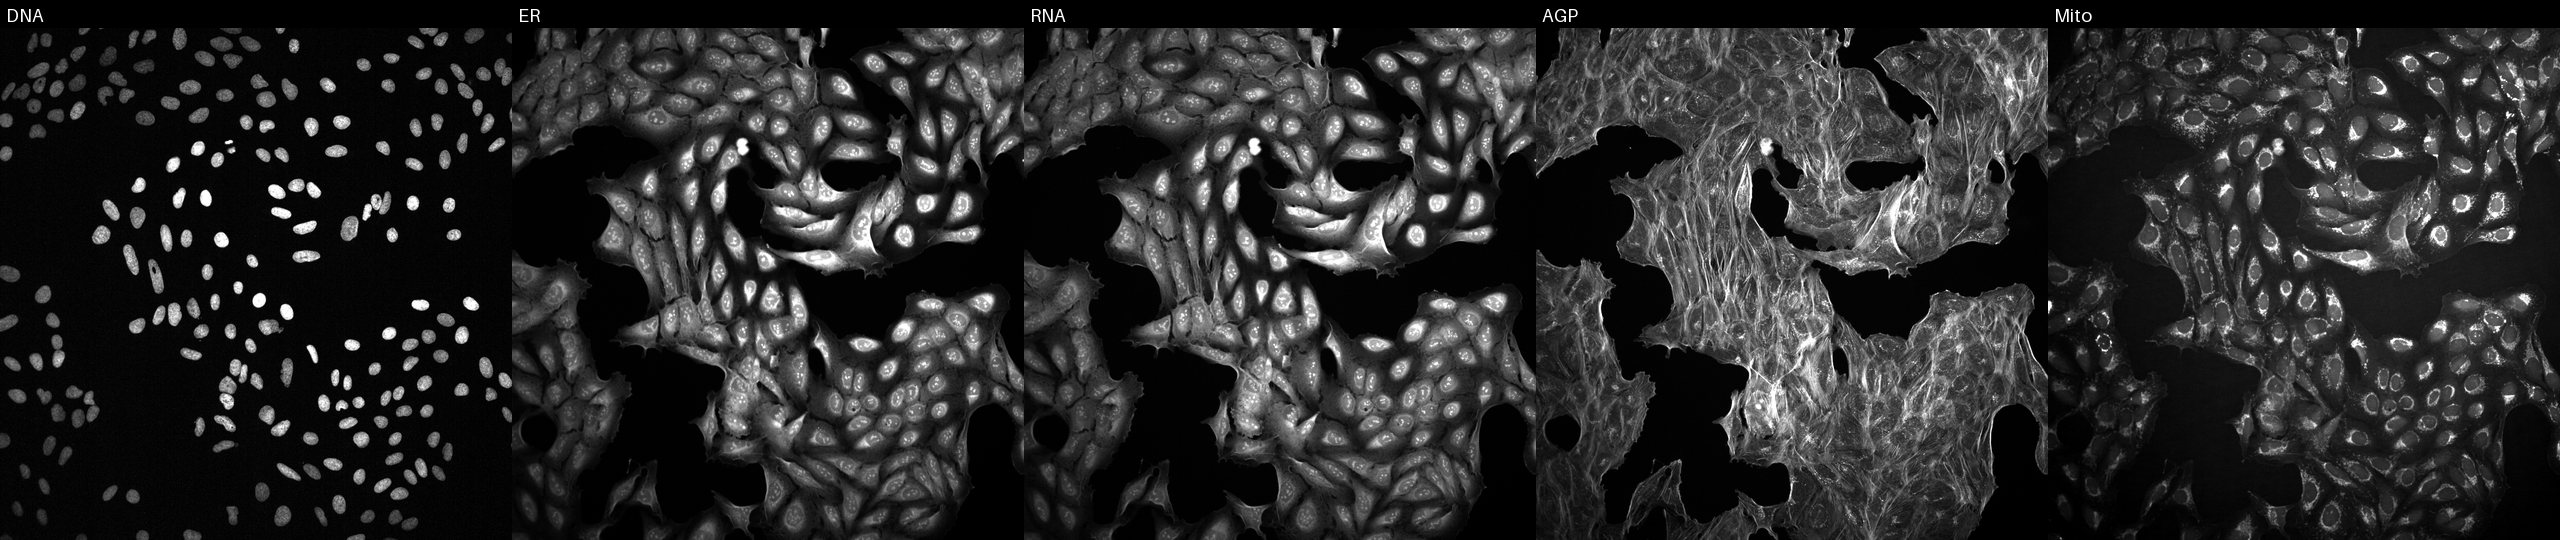
High-content fluorescence microscopy (Cell Painting). Cell line: U2OS. Perturbation: treated with a small-molecule compound [SMILES: FC(F)c1nnc2ccc(Cl)nn12]. Channels (left→right): DNA (nuclei); ER (endoplasmic reticulum); RNA (nucleoli and cytoplasmic RNA); AGP (actin cytoskeleton, Golgi, and plasma membrane); Mito (mitochondria).